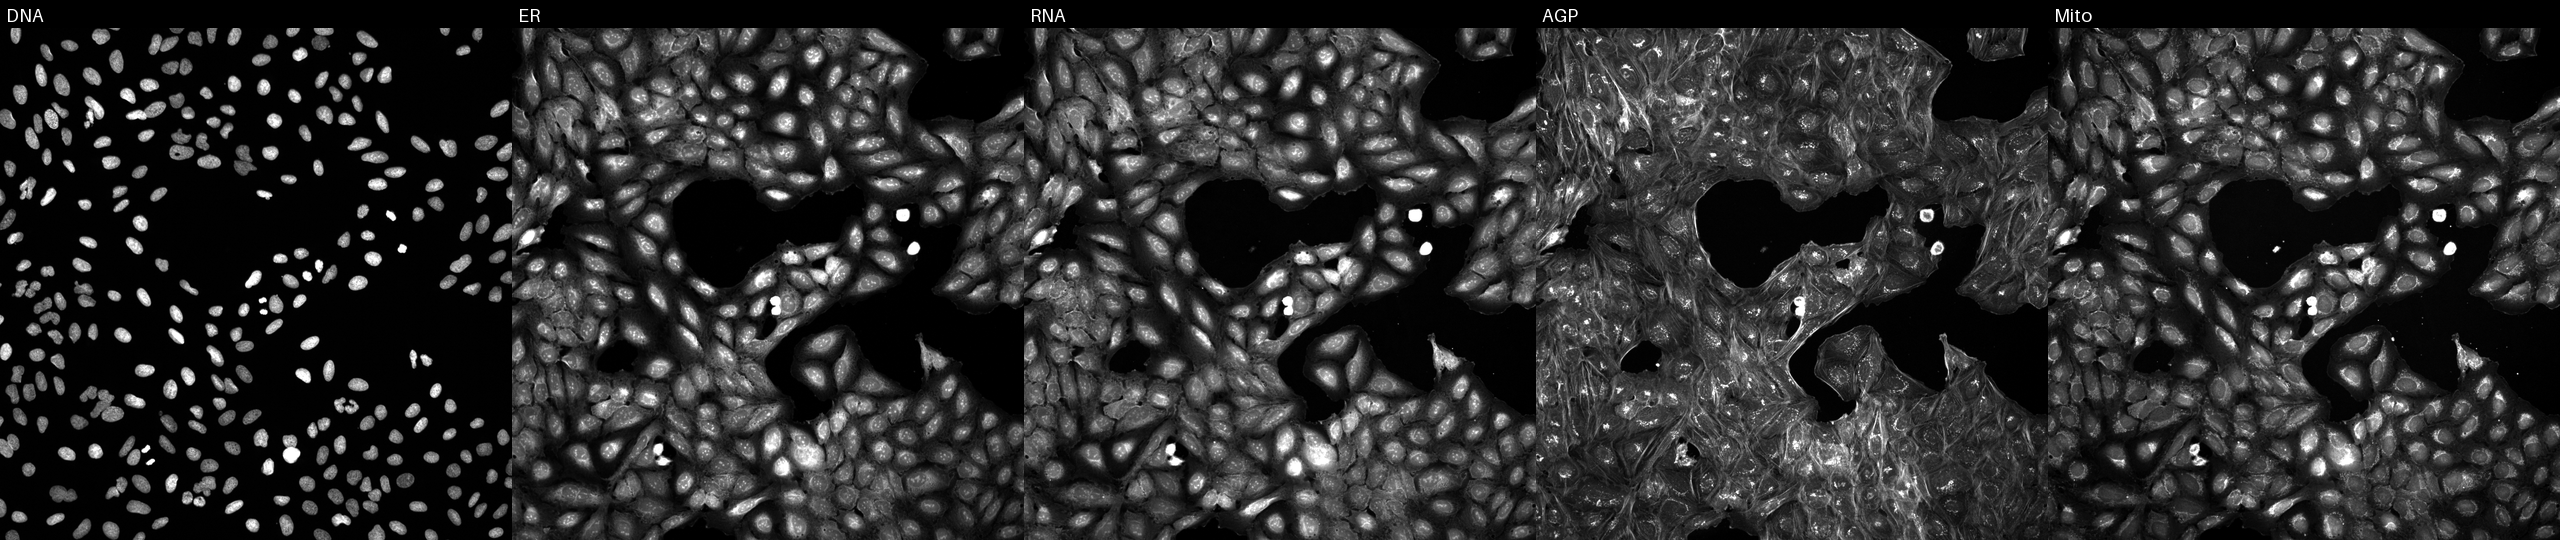
JUMP Cell Painting — COMPOUND plate. U2OS cells perturbed with a small-molecule compound (JUMP id JCP2022_040223). The five panels, left to right, show DNA (nuclei); ER (endoplasmic reticulum); RNA (nucleoli and cytoplasmic RNA); AGP (actin cytoskeleton, Golgi, and plasma membrane); Mito (mitochondria).